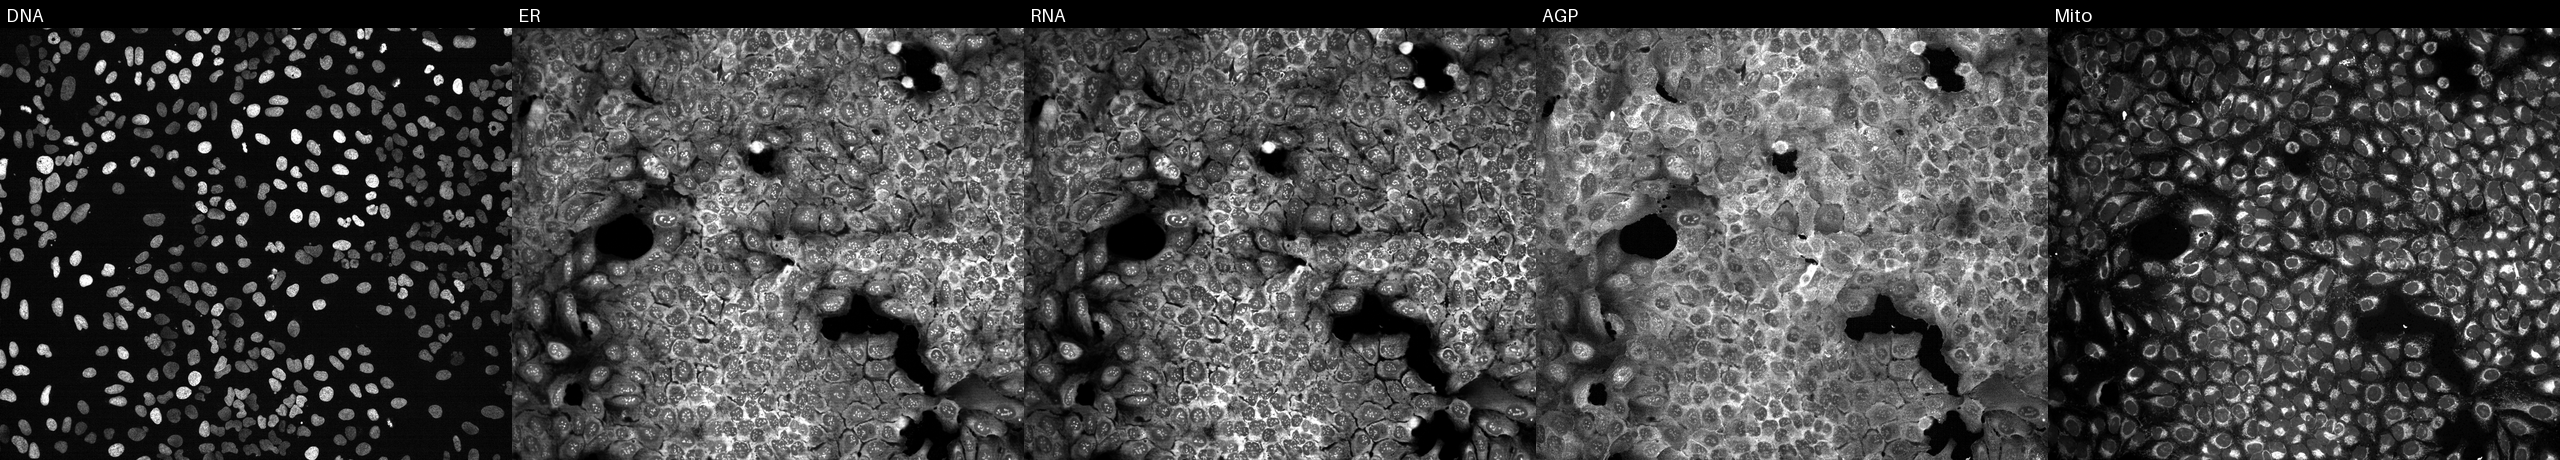
High-content fluorescence microscopy (Cell Painting). Cell line: U2OS. Perturbation: CRISPR-edited to disrupt POLR3H (JUMP id JCP2022_805359). The five panels, left to right, show DNA (nuclei); ER (endoplasmic reticulum); RNA (nucleoli and cytoplasmic RNA); AGP (actin cytoskeleton, Golgi, and plasma membrane); Mito (mitochondria).